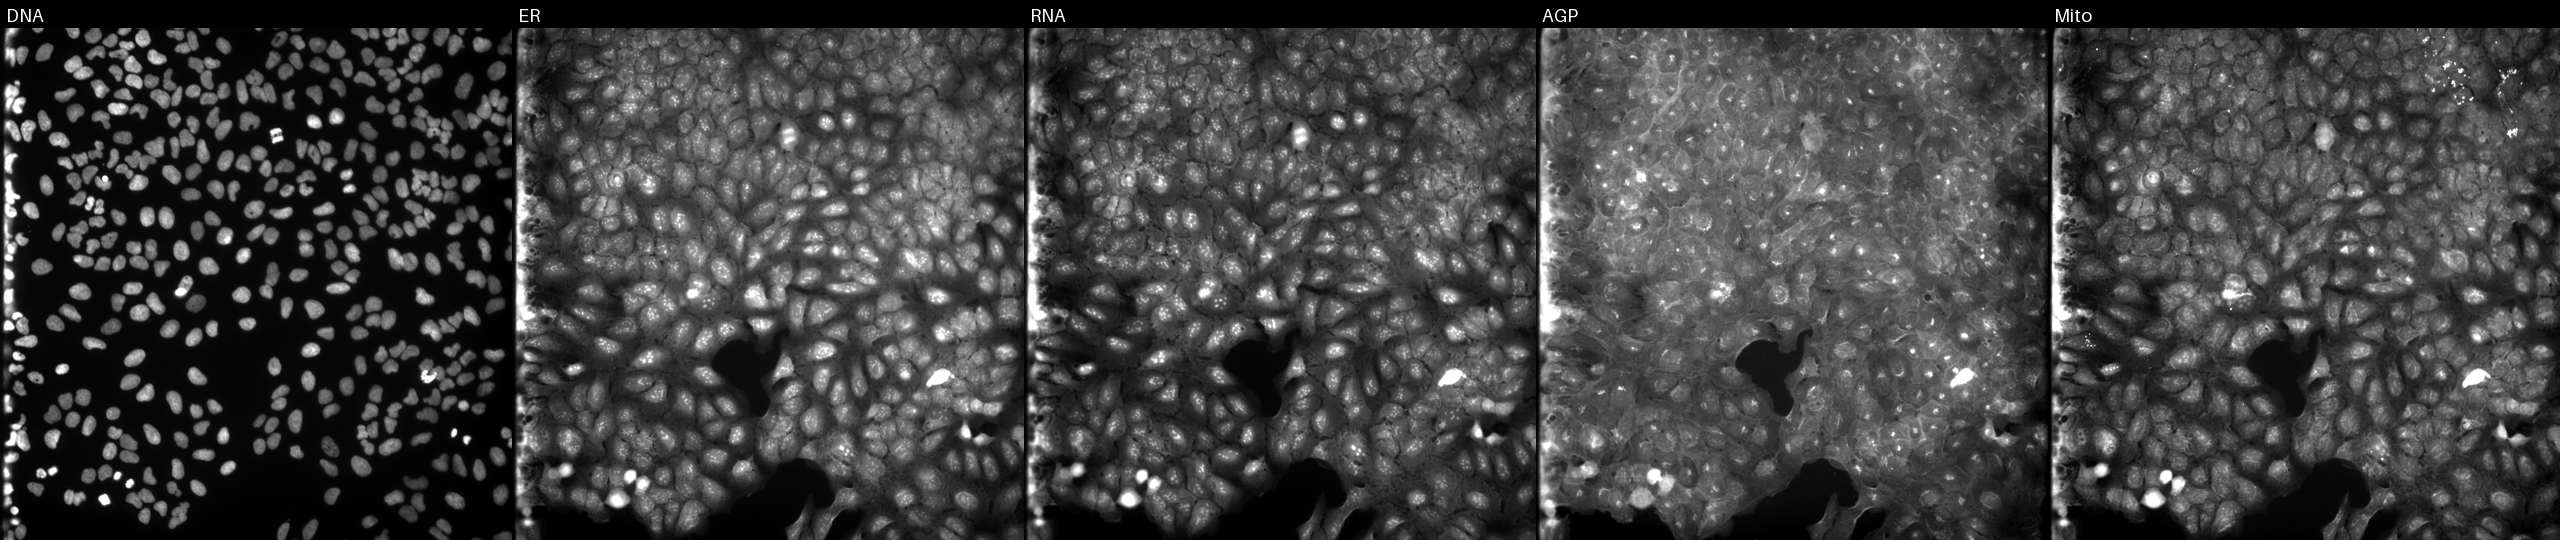
U2OS cells, Cell Painting assay, treated with a small-molecule compound (InChIKey WNZNKDYDTQXXFU-UHFFFAOYSA-N). Panels show, left to right, DNA (nuclei); ER (endoplasmic reticulum); RNA (nucleoli and cytoplasmic RNA); AGP (actin cytoskeleton, Golgi, and plasma membrane); Mito (mitochondria). Each panel is percentile-stretched 16-bit fluorescence.